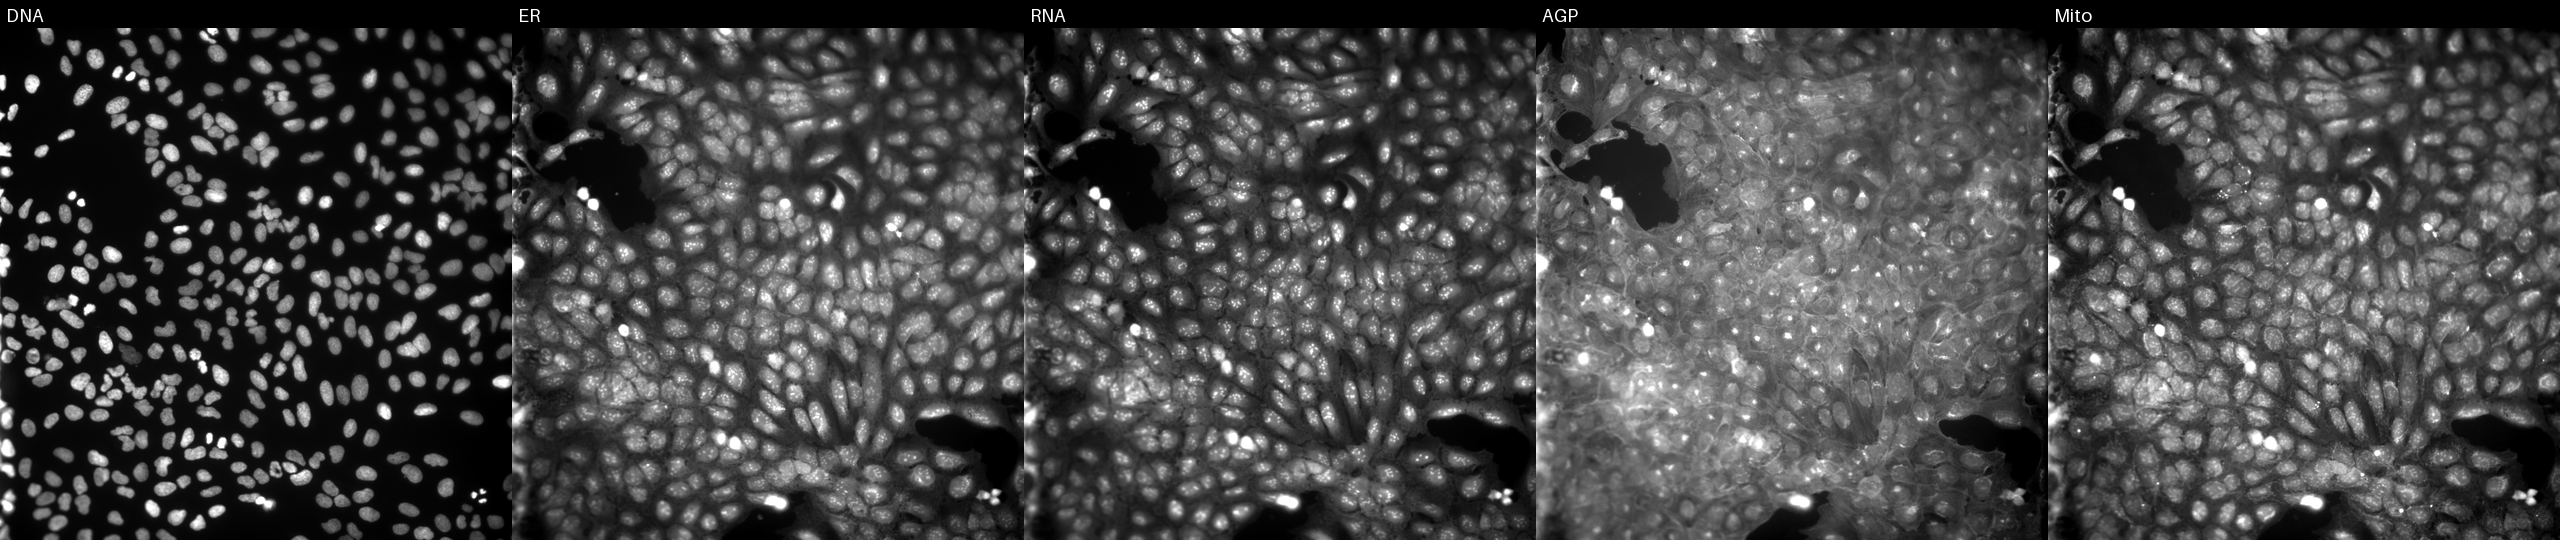
High-content fluorescence microscopy (Cell Painting). Cell line: U2OS. Perturbation: exposed to DMSO alone as a negative control. The five panels, left to right, show DNA (nuclei); ER (endoplasmic reticulum); RNA (nucleoli and cytoplasmic RNA); AGP (actin cytoskeleton, Golgi, and plasma membrane); Mito (mitochondria).